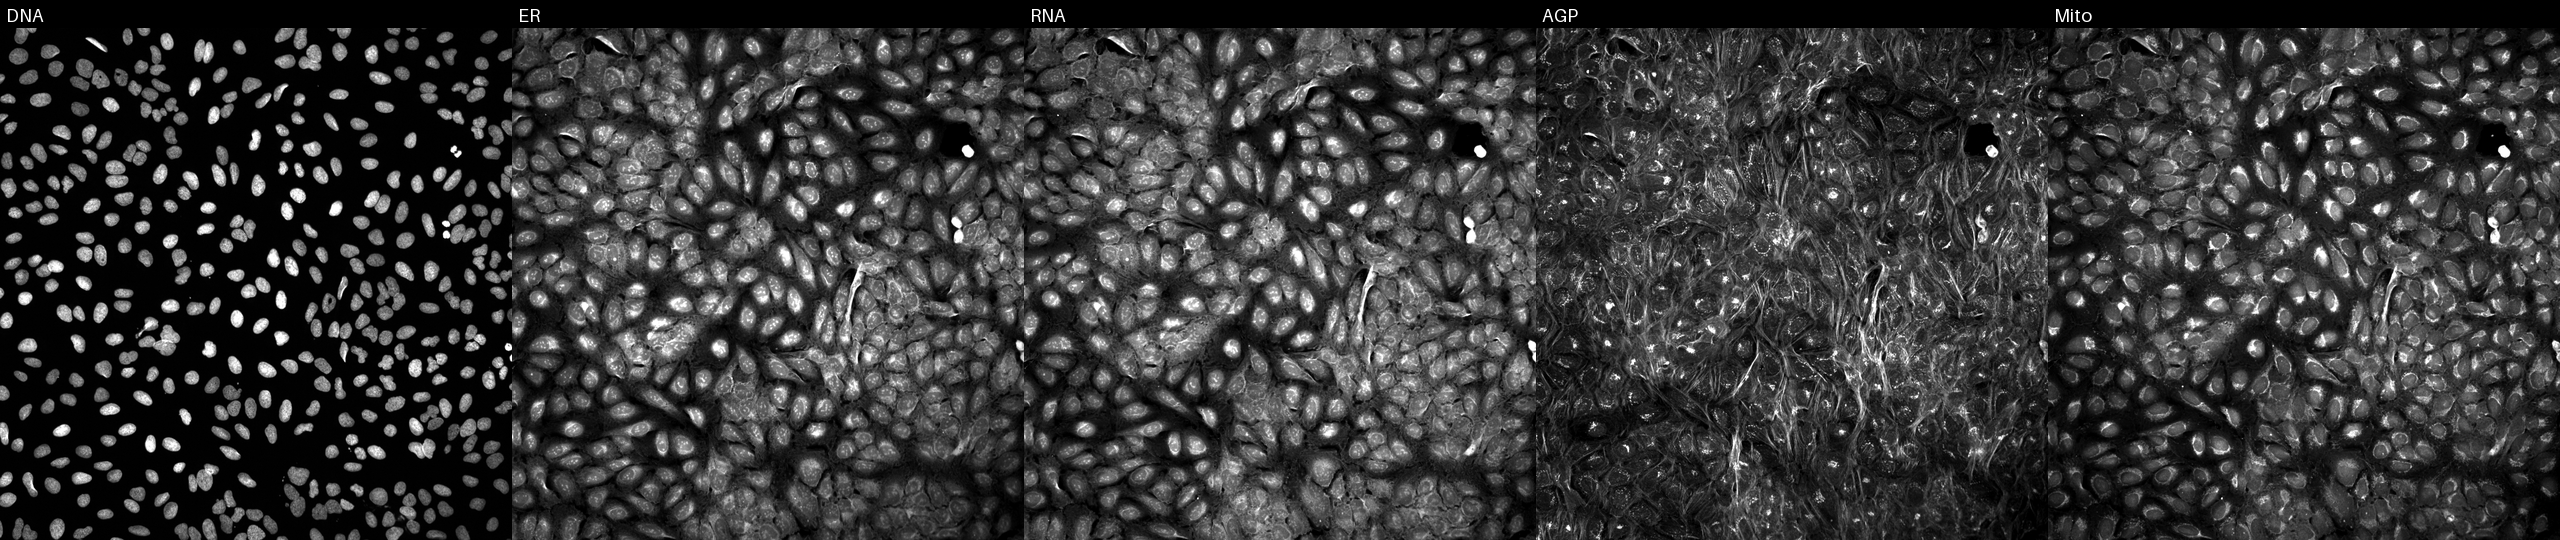
High-content fluorescence microscopy (Cell Painting). Cell line: U2OS. Perturbation: treated with a small-molecule compound. Panels show, left to right, DNA, ER, RNA, AGP, and Mito. Source 5, plate APTJUM105, well P20.